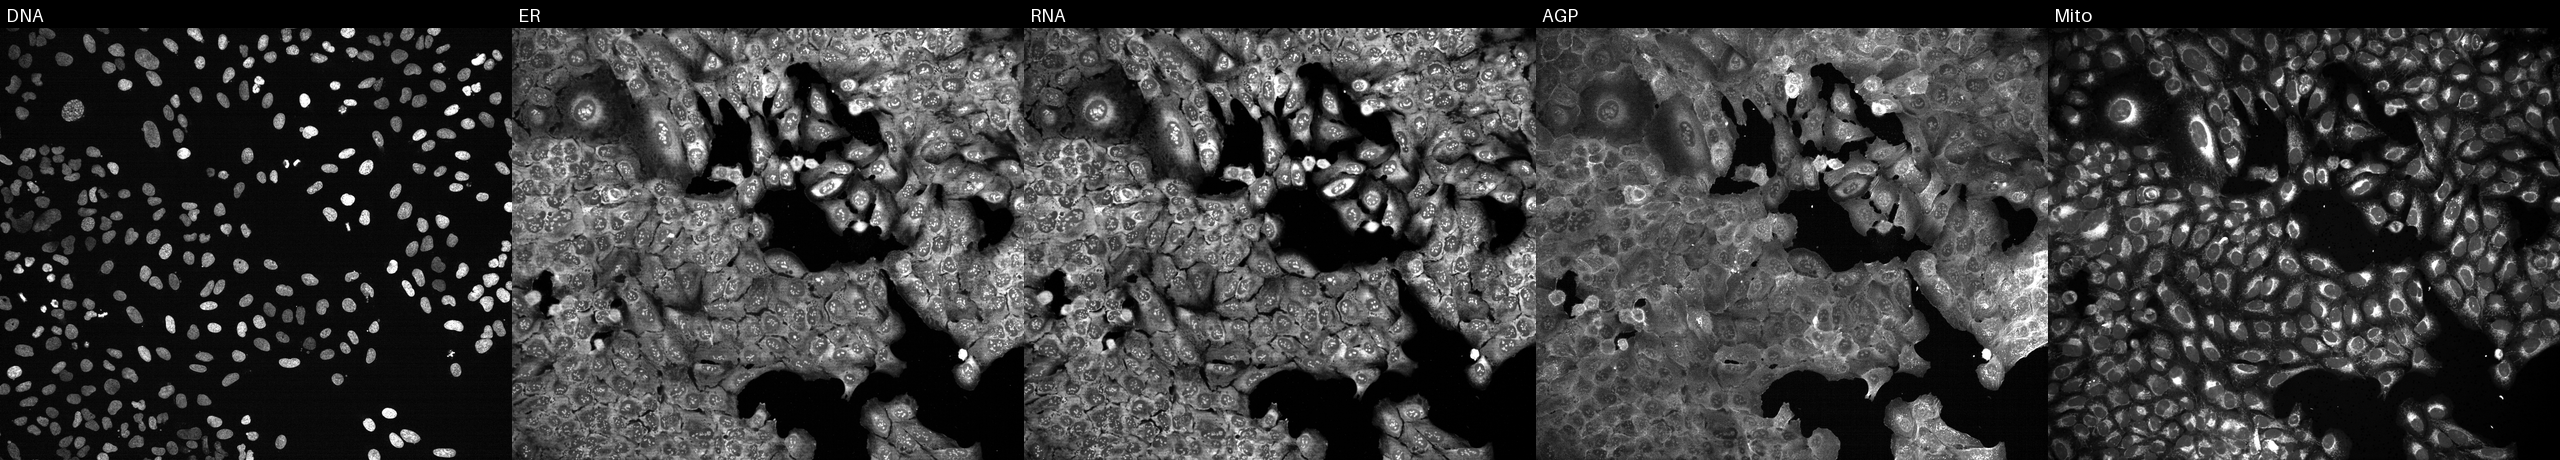
JUMP Cell Painting — CRISPR plate. U2OS cells CRISPR-edited to disrupt DAB2 (JUMP id JCP2022_801667). The five panels, left to right, show DNA, ER, RNA, AGP, and Mito. Source 13, plate CP-CC9-R2-02, well E07.